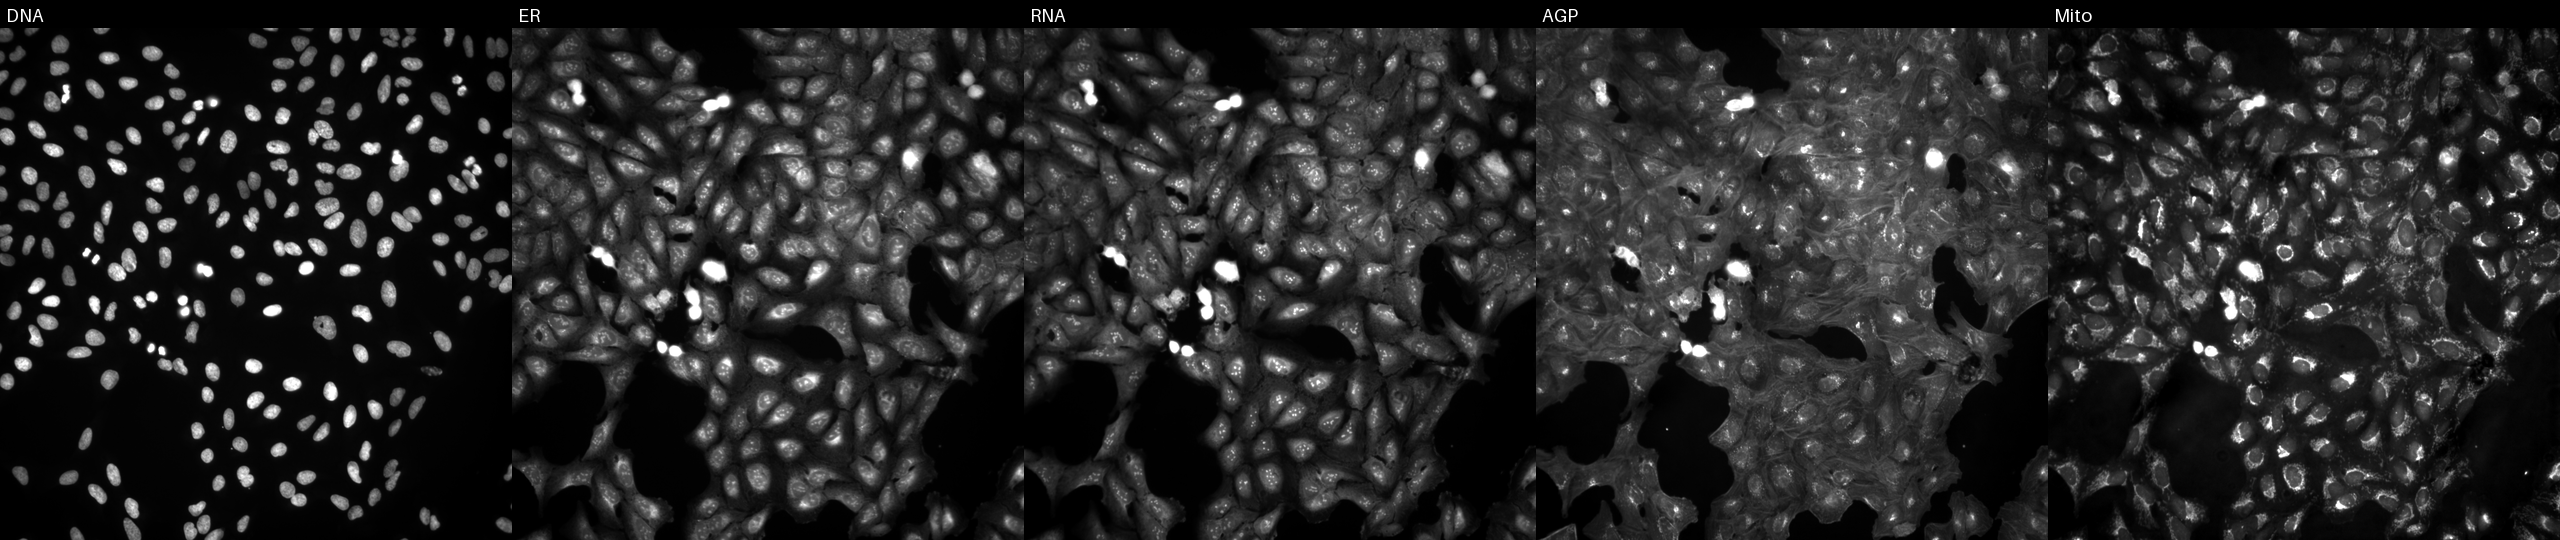
High-content fluorescence microscopy (Cell Painting). Cell line: U2OS. Perturbation: untreated (empty-well control). Panels show, left to right, Hoechst 33342, concanavalin A, SYTO 14, phalloidin and WGA, MitoTracker.